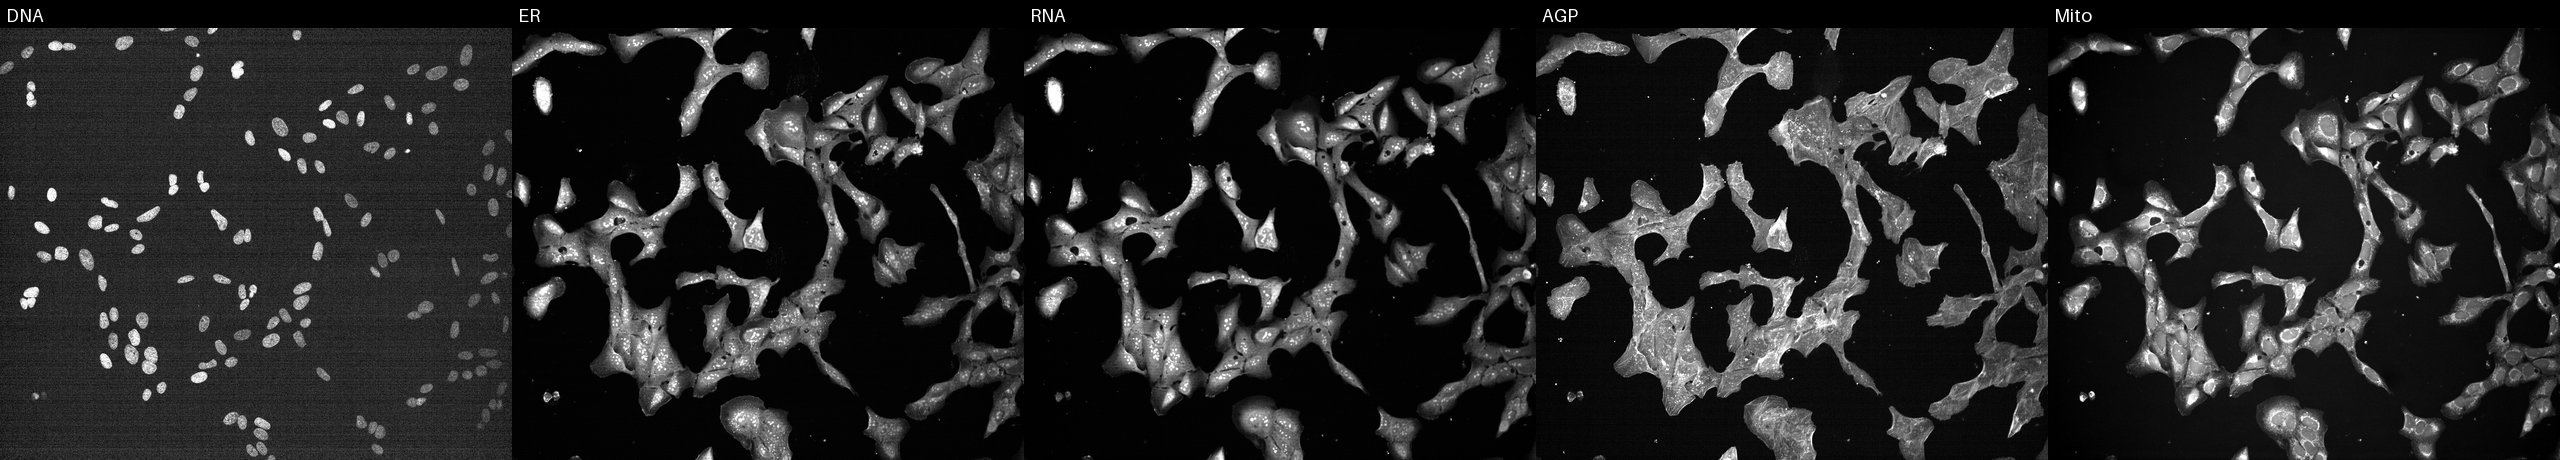
From left to right: DNA, ER, RNA, AGP, and Mito. U2OS osteosarcoma cells perturbed with a small-molecule compound (InChIKey WYWHKKSPHMUBEB-UHFFFAOYSA-N) [SMILES: N=c1[nH]c(=S)c2[nH]cnc2[nH]1] (JUMP id JCP2022_102083). Cell Painting assay, JUMP-CP dataset.